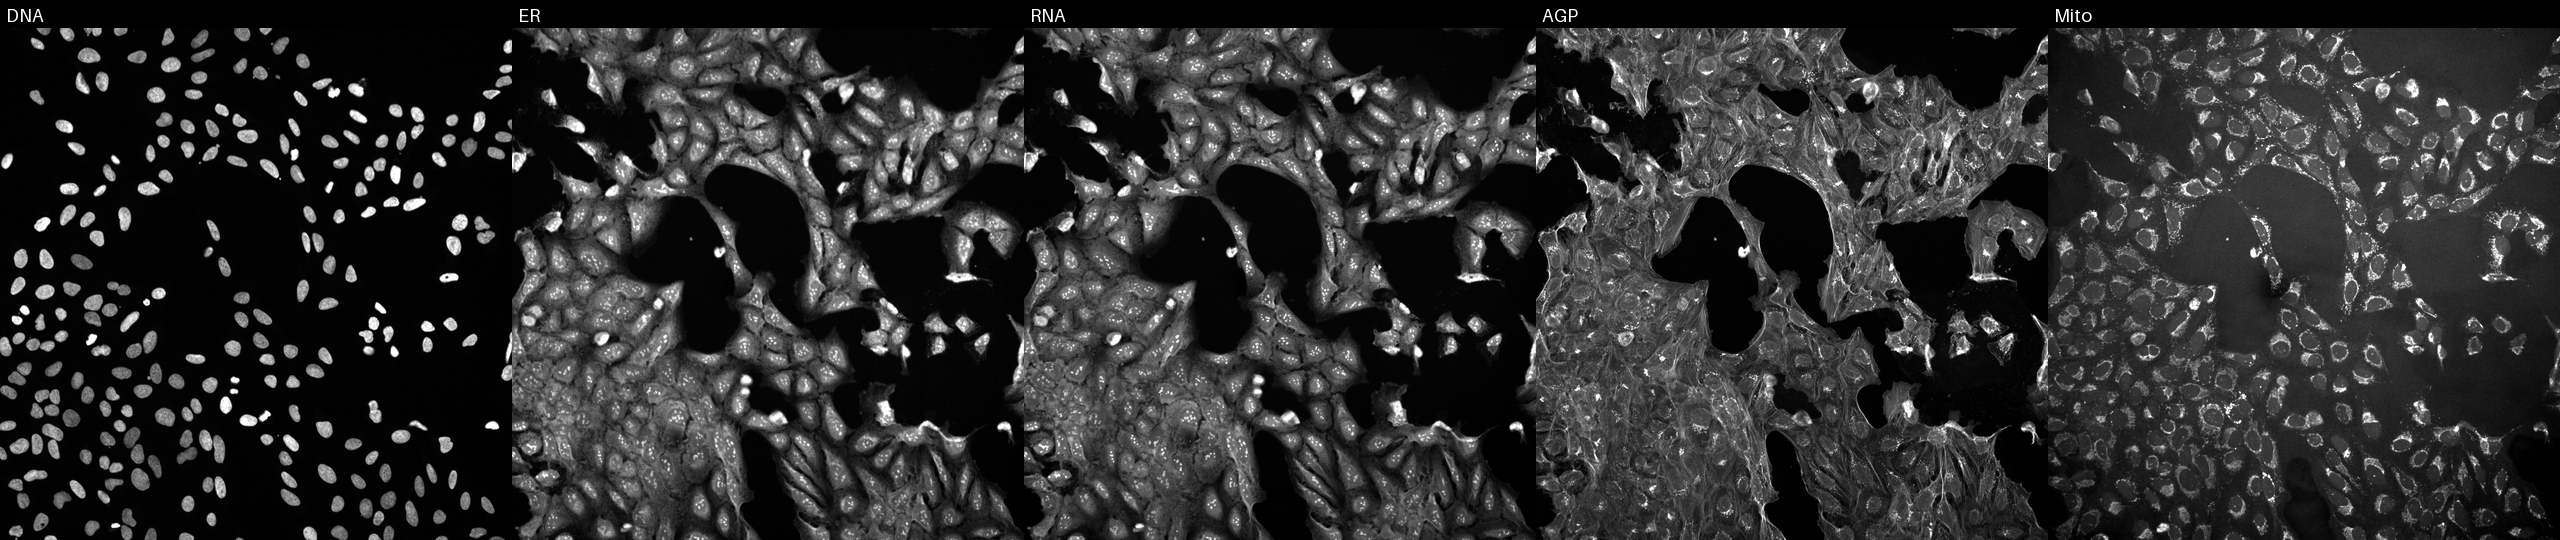
Channels (left→right): Hoechst 33342, concanavalin A, SYTO 14, phalloidin and WGA, MitoTracker. U2OS osteosarcoma cells exposed to a small-molecule compound (InChIKey IRVUMFSKIKORTI-UHFFFAOYSA-N) (JUMP id JCP2022_037012). Cell Painting assay, JUMP-CP dataset.